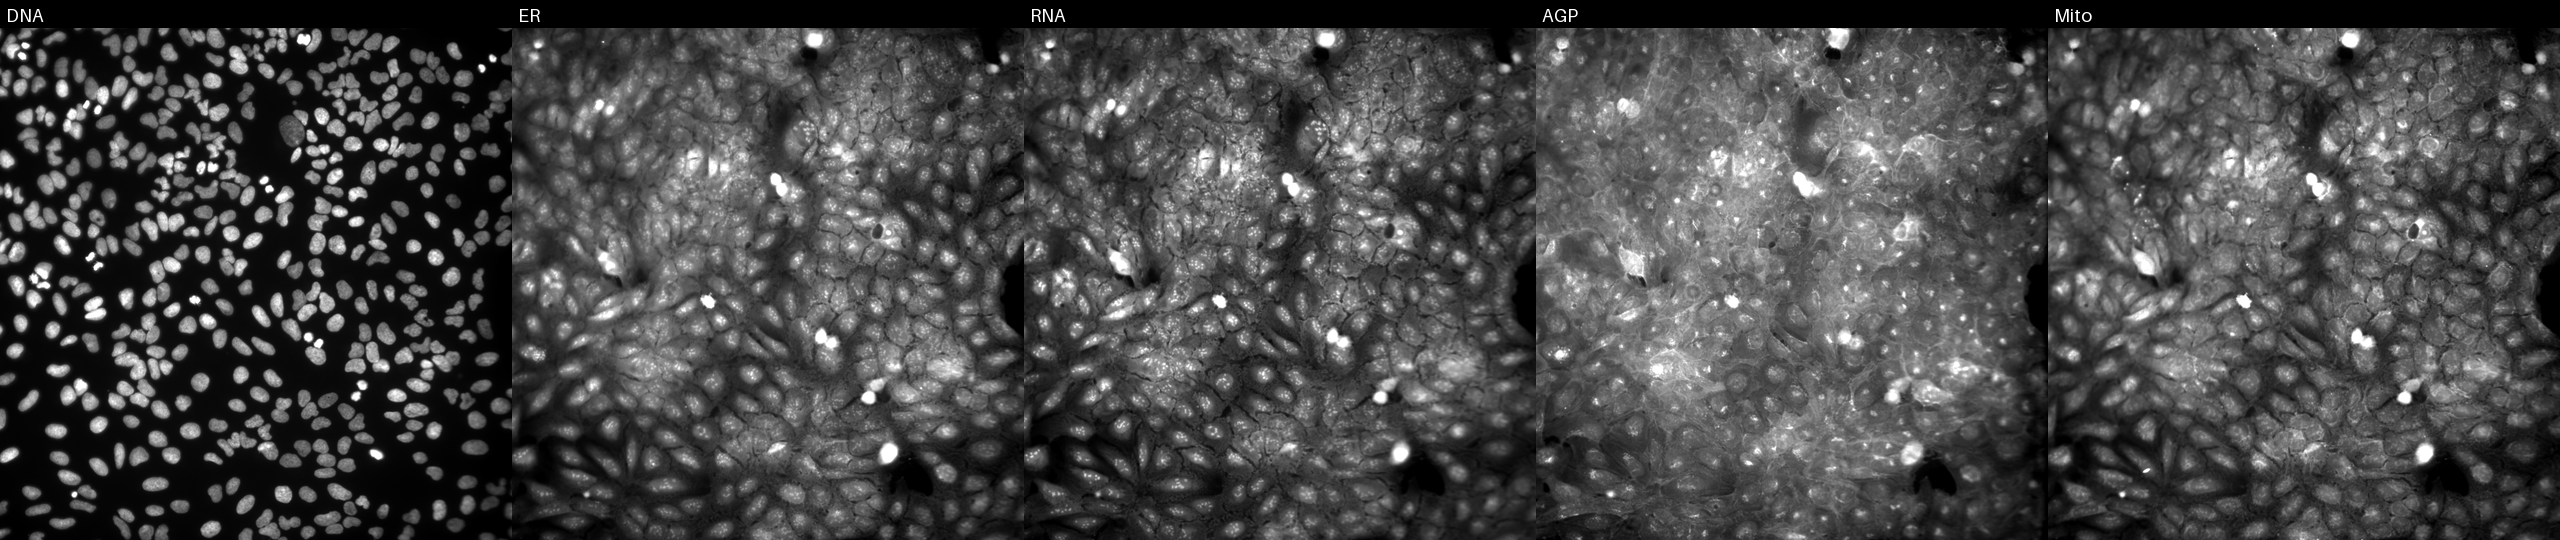
U2OS cells, Cell Painting assay, treated with a small-molecule compound. From left to right: DNA, ER, RNA, AGP, and Mito. Each panel is percentile-stretched 16-bit fluorescence.